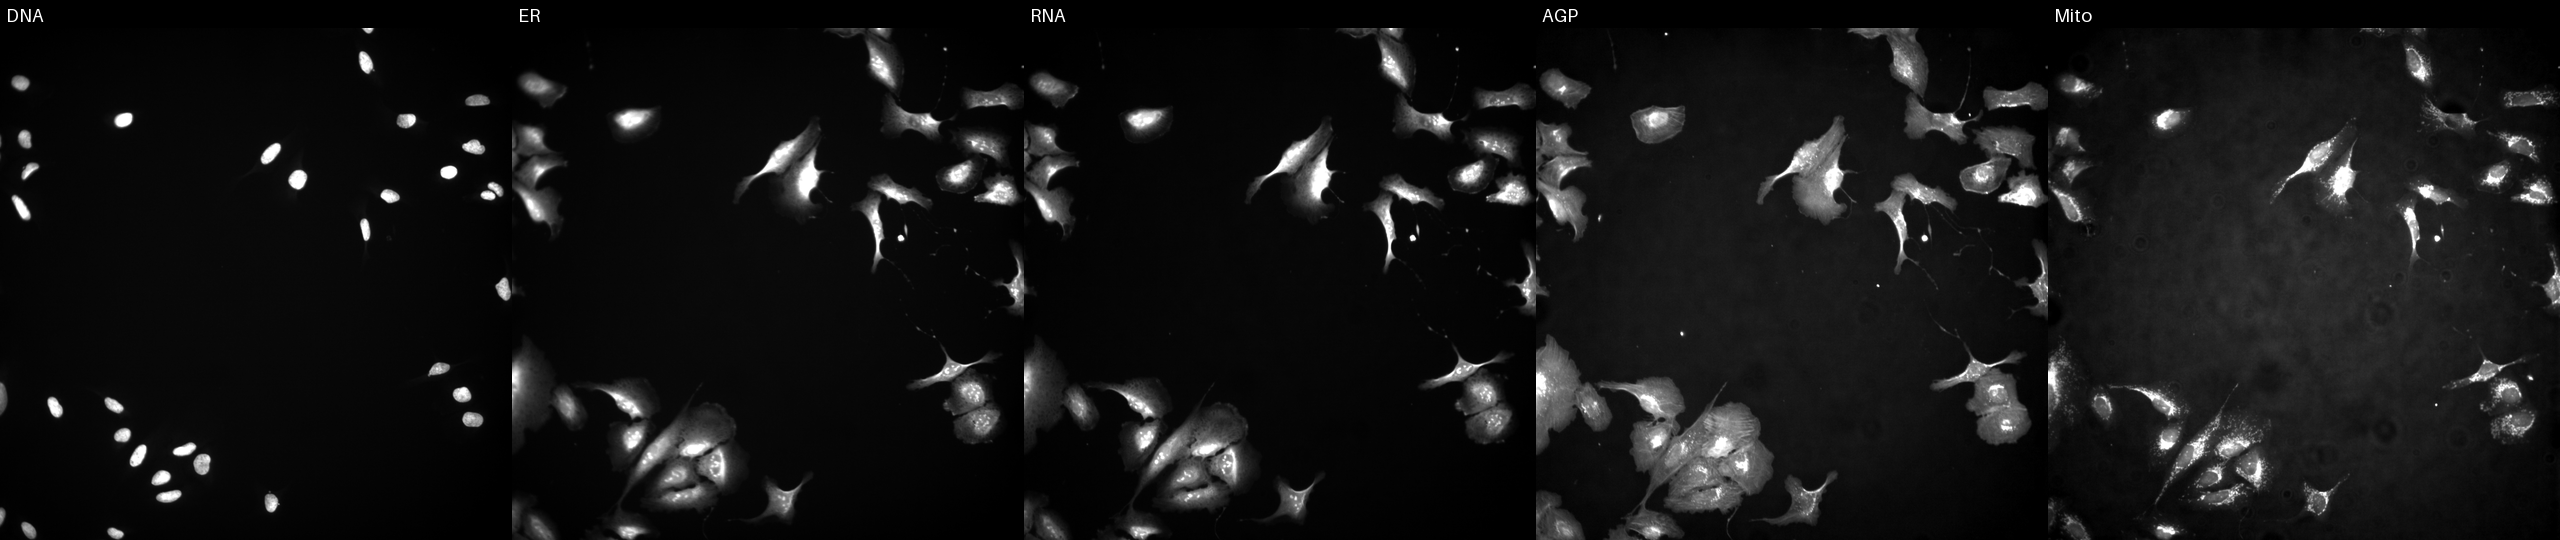
From left to right: DNA (nuclei); ER (endoplasmic reticulum); RNA (nucleoli and cytoplasmic RNA); AGP (actin cytoskeleton, Golgi, and plasma membrane); Mito (mitochondria). U2OS osteosarcoma cells with GATA2 overexpressed (ORF) (JUMP id JCP2022_905853). Cell Painting assay, JUMP-CP dataset.